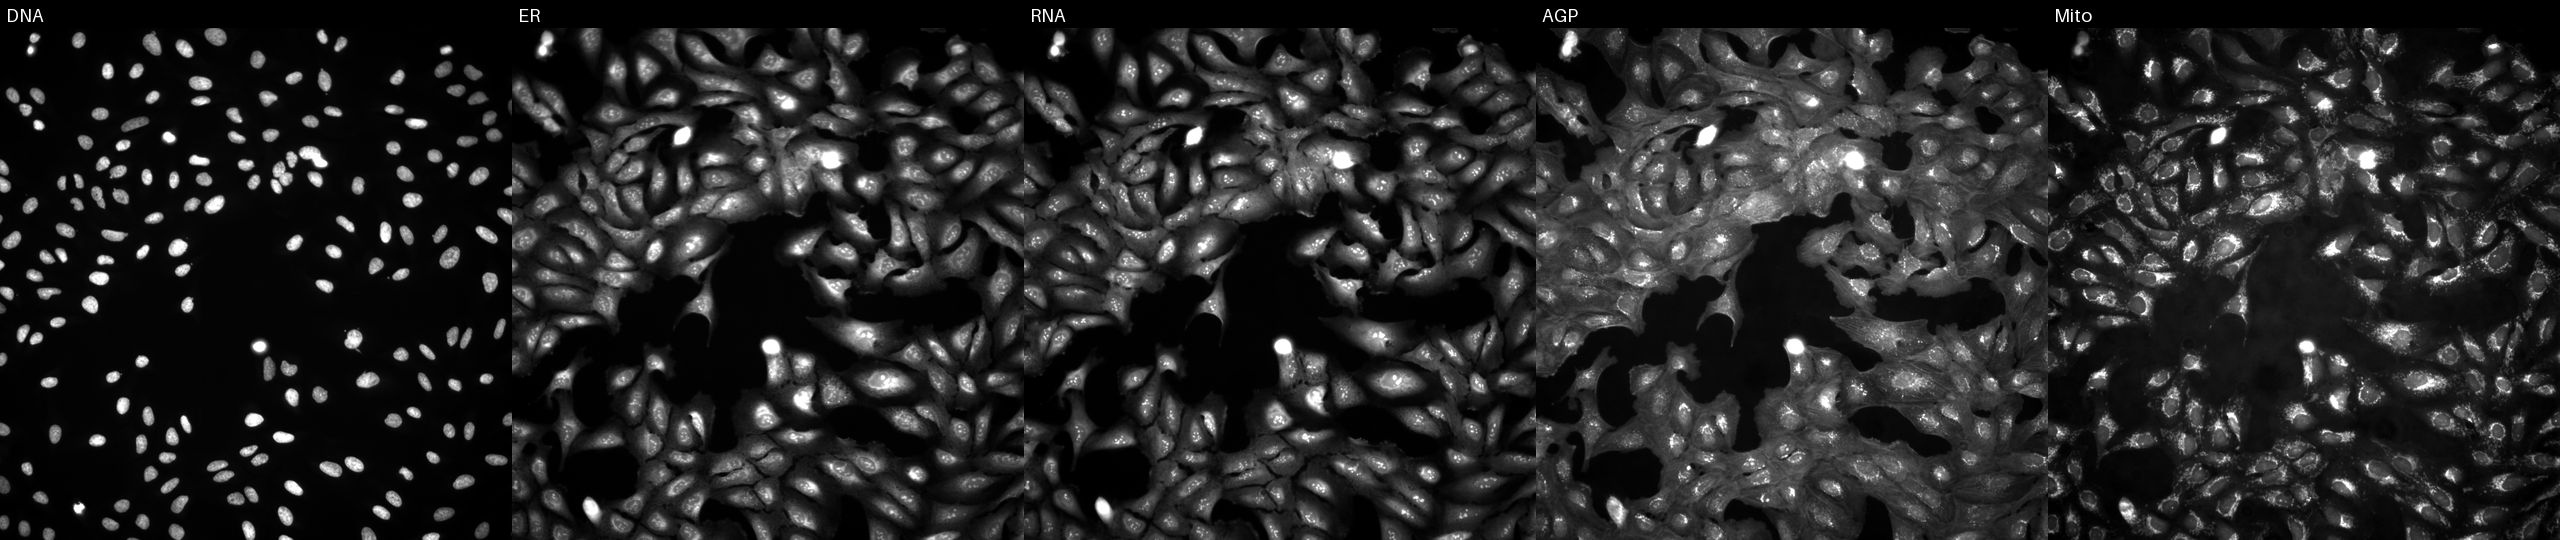
Panels show, left to right, DNA, ER, RNA, AGP, and Mito. U2OS osteosarcoma cells in an empty control well (no perturbation). Cell Painting assay, JUMP-CP dataset.